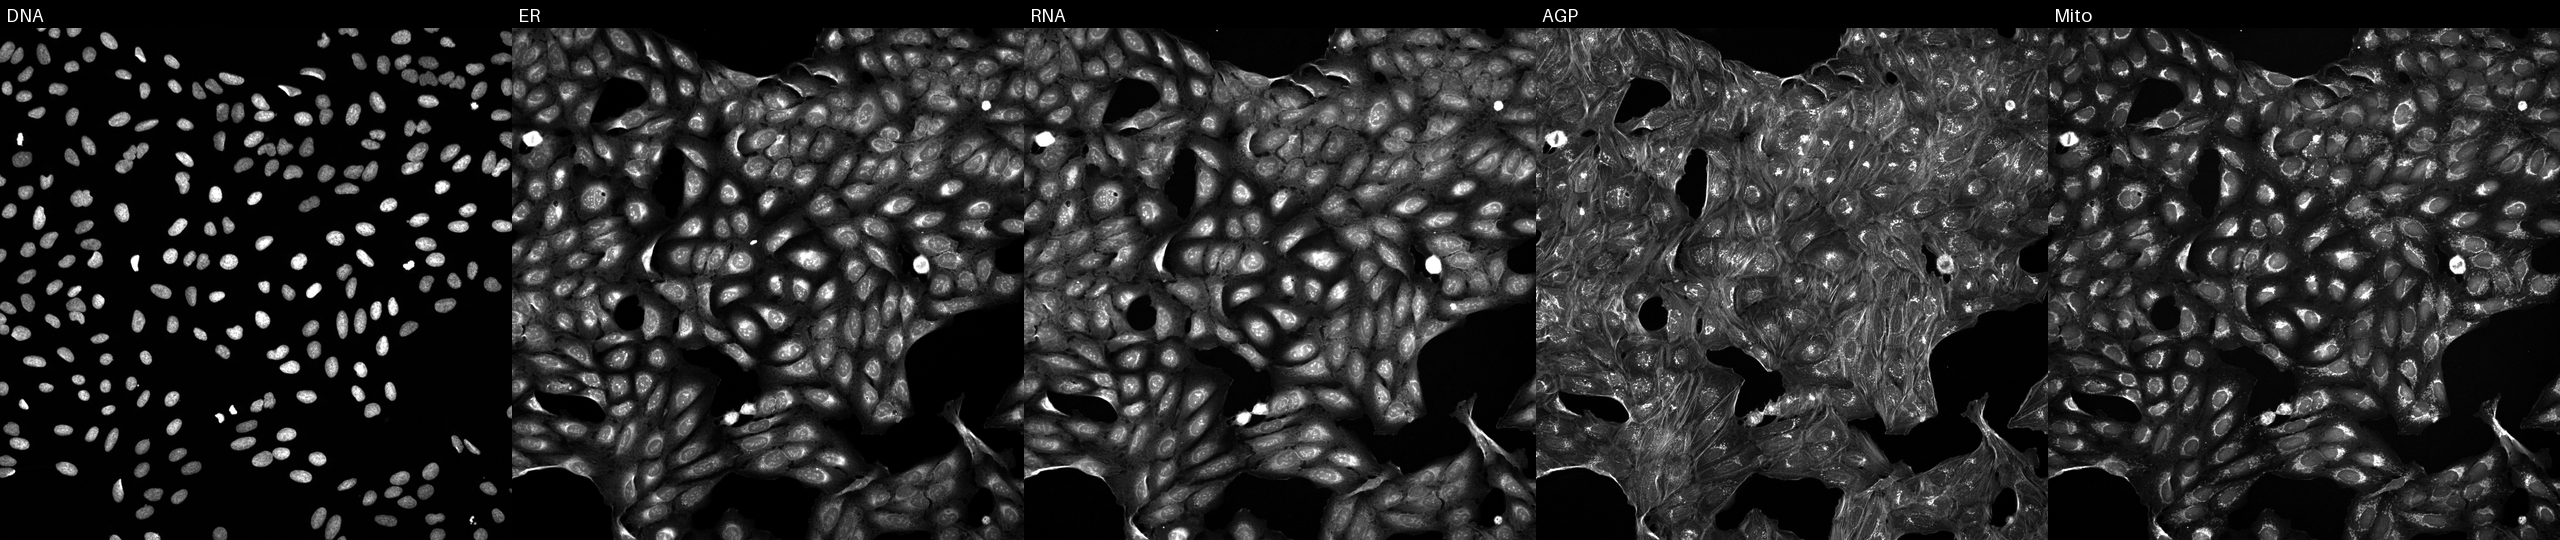
U2OS cells, Cell Painting assay, treated with DMSO vehicle only (negative control) (JUMP id JCP2022_033924). Channels (left→right): DNA, ER, RNA, AGP, and Mito. Each panel is percentile-stretched 16-bit fluorescence. Source 5, plate ACPJUM012, well F14.